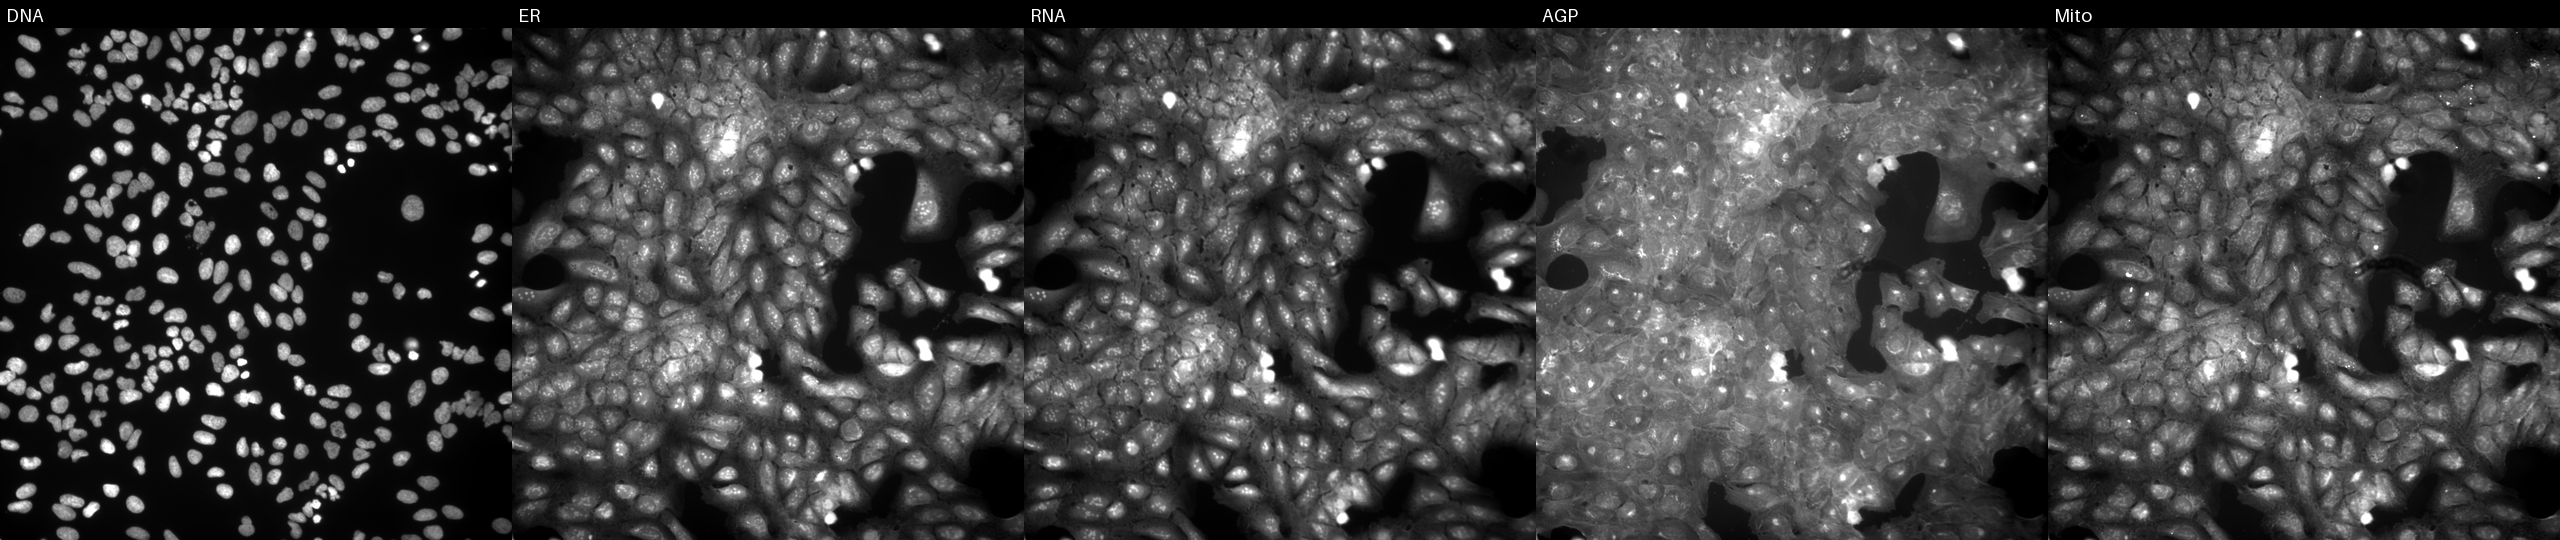
High-content fluorescence microscopy (Cell Painting). Cell line: U2OS. Perturbation: perturbed with a small-molecule compound (InChIKey WTGVPDIDMMMCKK-UHFFFAOYSA-N). From left to right: DNA, ER, RNA, AGP, and Mito.